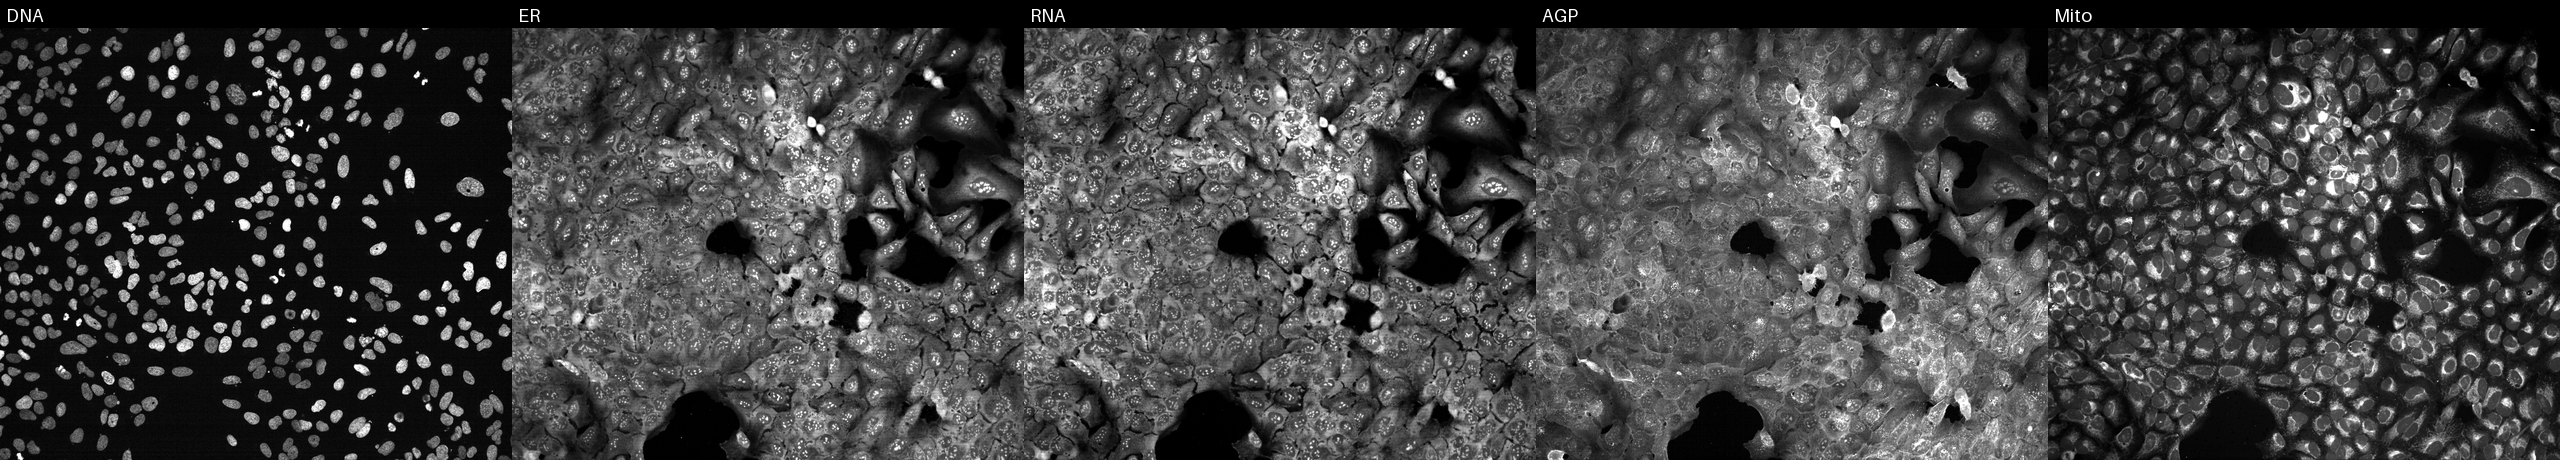
U2OS cells, Cell Painting assay, with PROCR knocked out by CRISPR. The five panels, left to right, show DNA (nuclei); ER (endoplasmic reticulum); RNA (nucleoli and cytoplasmic RNA); AGP (actin cytoskeleton, Golgi, and plasma membrane); Mito (mitochondria). Each panel is percentile-stretched 16-bit fluorescence.